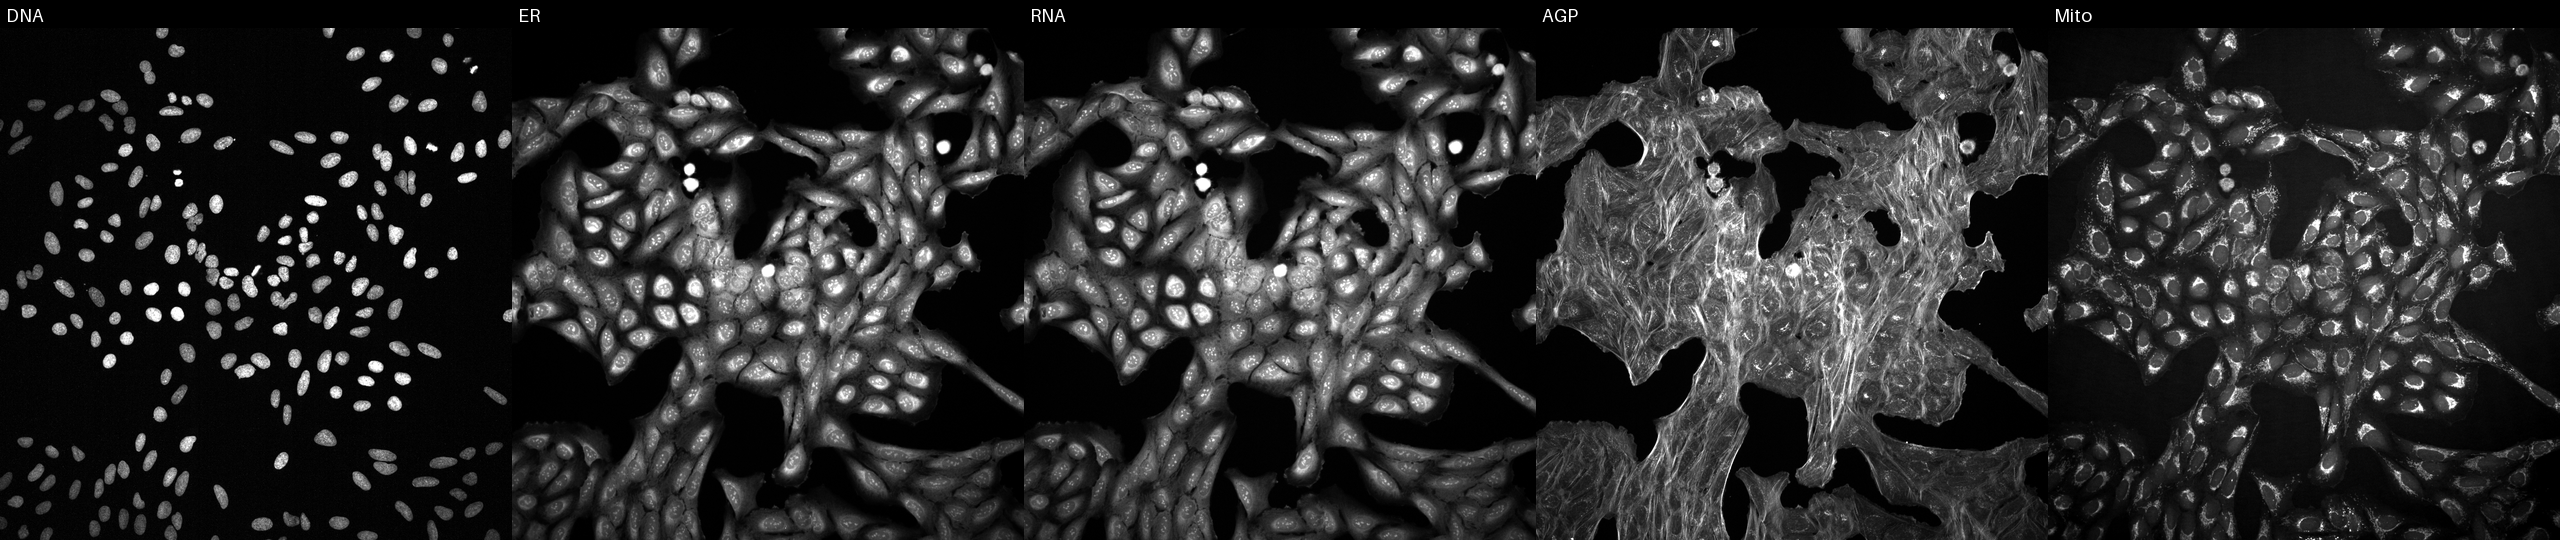
This image strip shows the five Cell Painting channels for a single field of U2OS cells treated with a small-molecule compound (JUMP id JCP2022_087123). The five panels, left to right, show DNA, ER, RNA, AGP, and Mito.